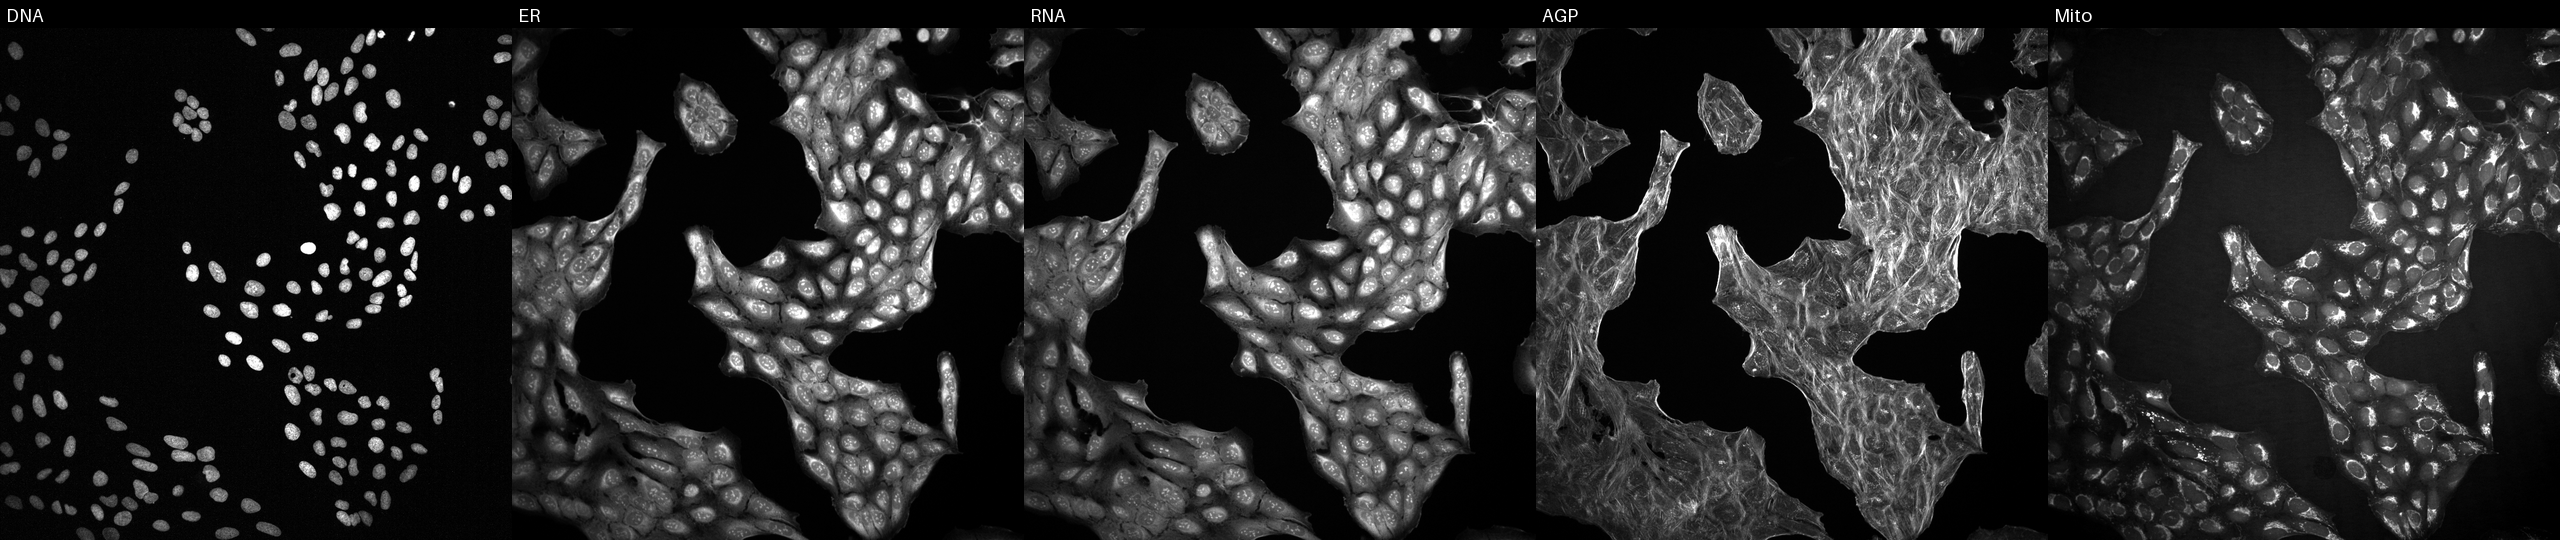
Five-channel Cell Painting image of U2OS cells treated with aloxistatin (positive-control compound). Channels (left→right): DNA, ER, RNA, AGP, and Mito.